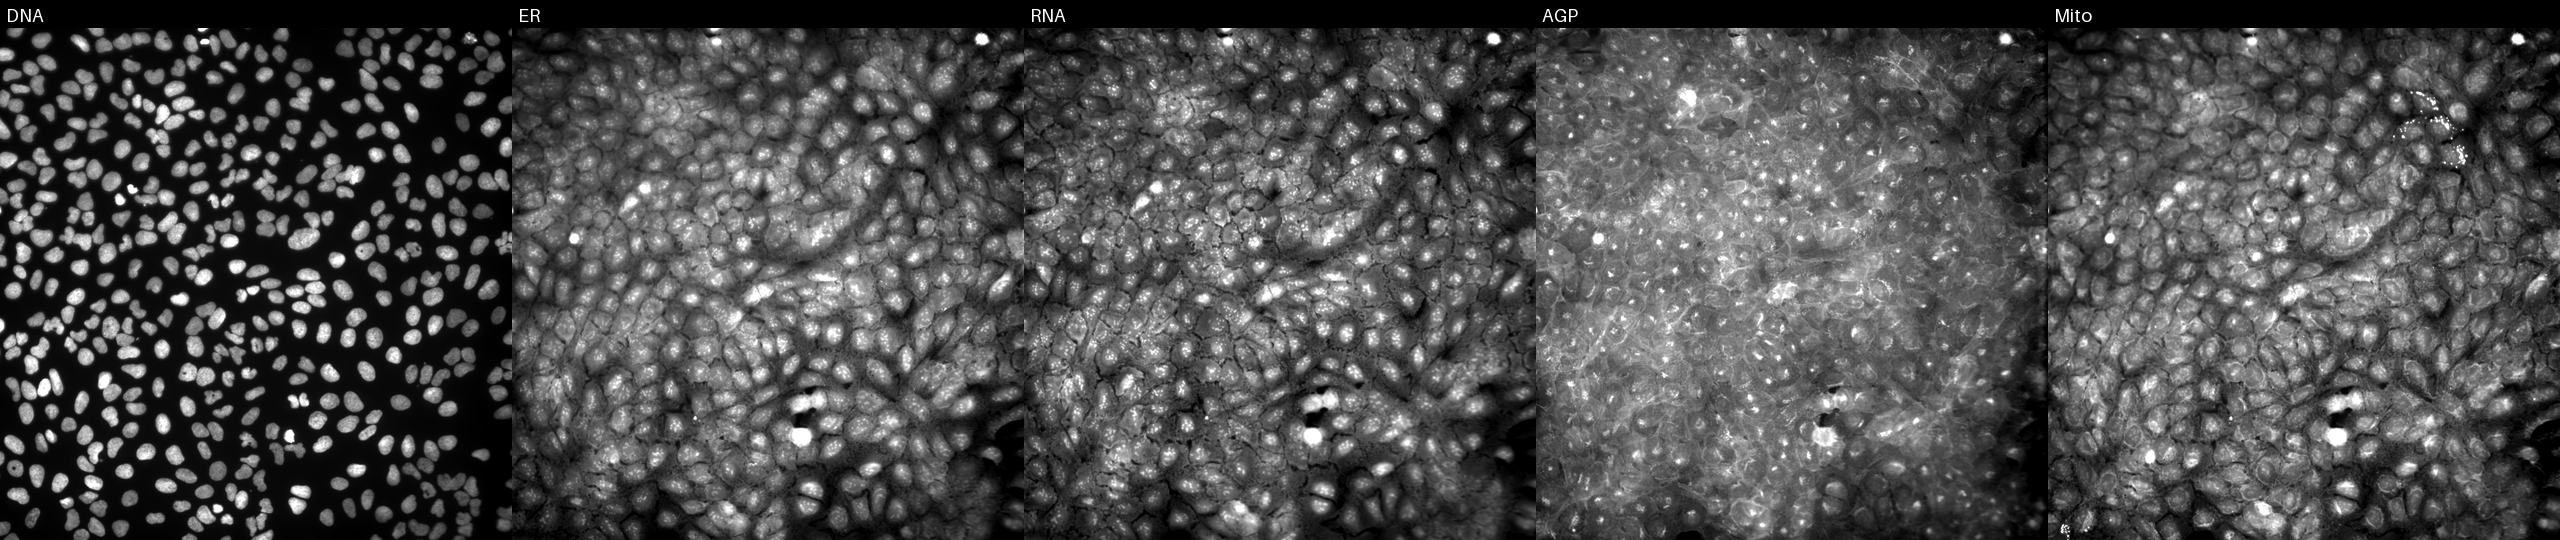
This image strip shows the five Cell Painting channels for a single field of U2OS cells exposed to a small-molecule compound (InChIKey VDUHPBPDDRUJRO-UHFFFAOYSA-N) [SMILES: O=C1CCCN1CC(CN1CCOCC1)Sc1nc2ccccc2c(=O)n1-c1ccccc1] (JUMP id JCP2022_093321). Panels show, left to right, DNA (nuclei); ER (endoplasmic reticulum); RNA (nucleoli and cytoplasmic RNA); AGP (actin cytoskeleton, Golgi, and plasma membrane); Mito (mitochondria).